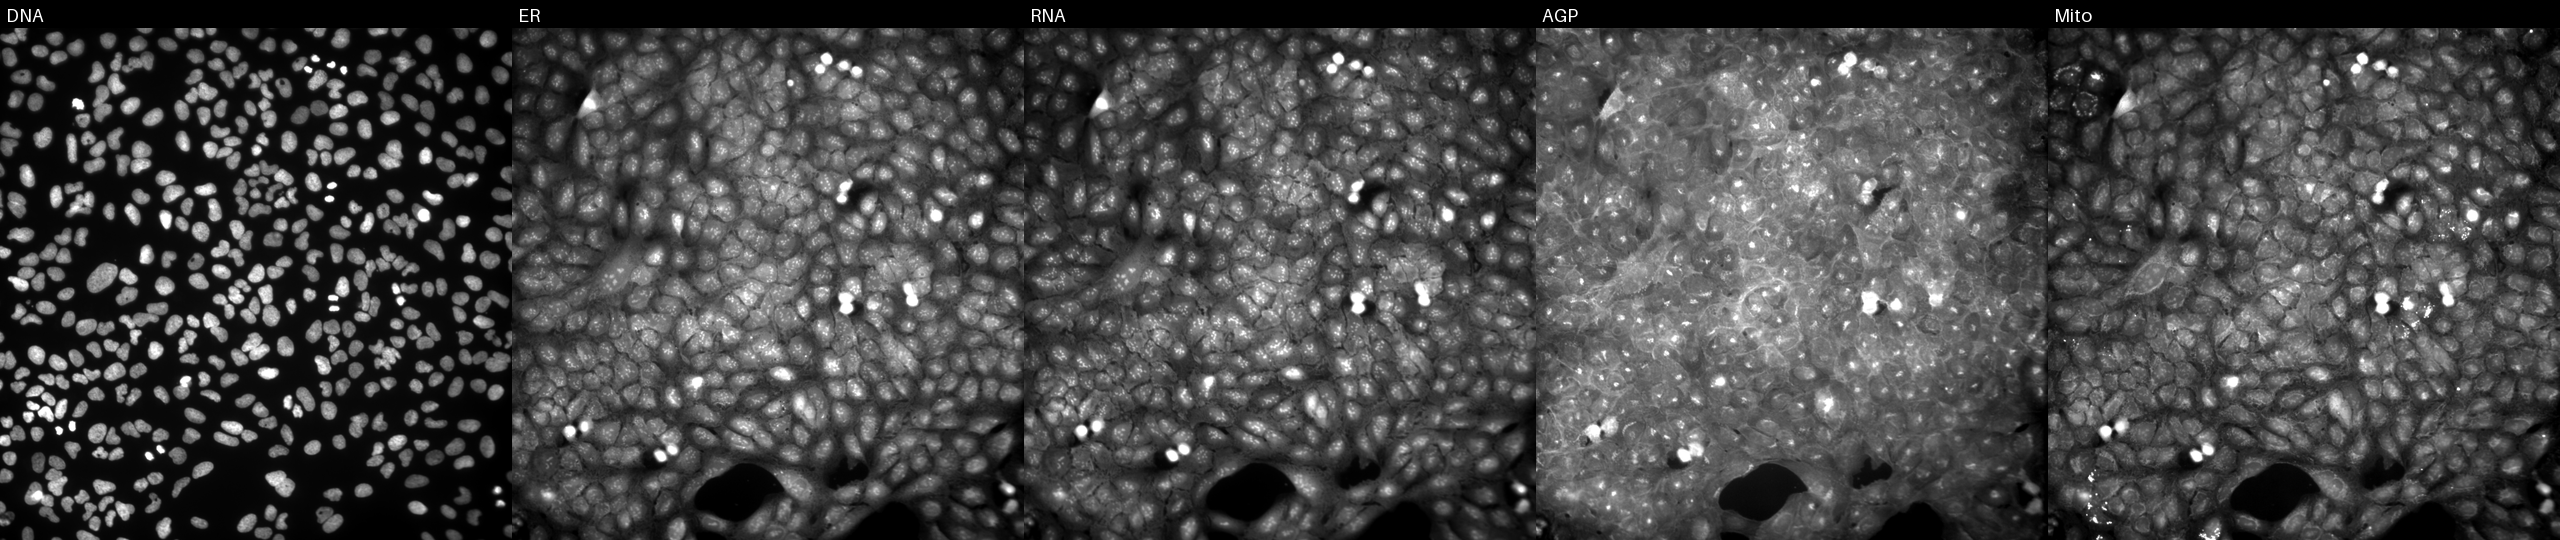
JUMP Cell Painting — COMPOUND plate. U2OS cells exposed to a small-molecule compound (InChIKey UUDLUCKIEGFRRV-UHFFFAOYSA-N). From left to right: DNA, ER, RNA, AGP, and Mito.